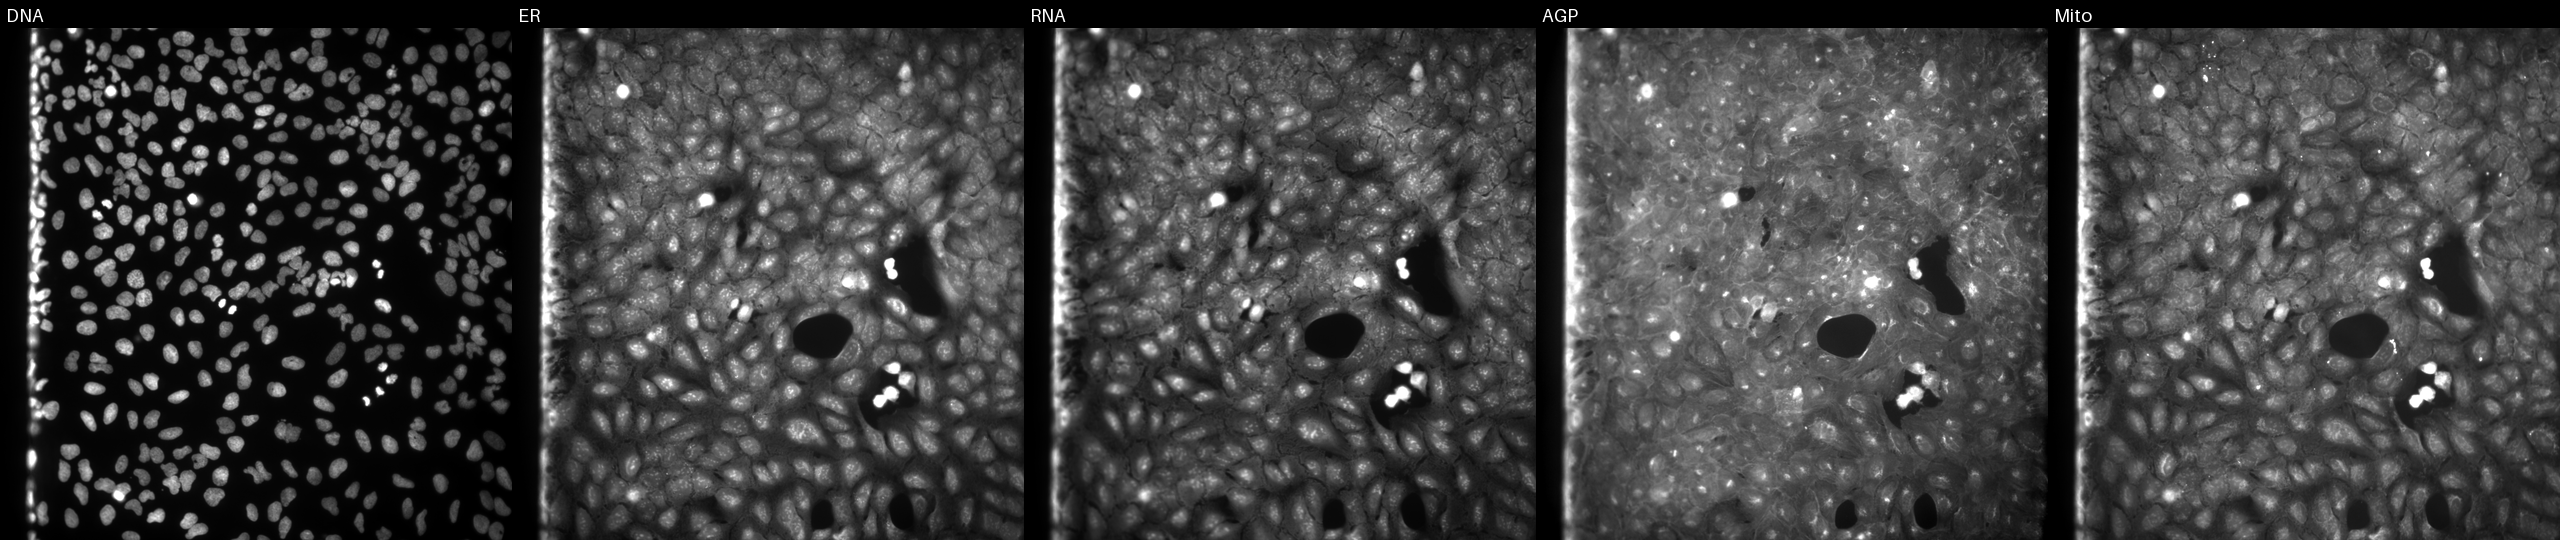
From left to right: Hoechst 33342, concanavalin A, SYTO 14, phalloidin and WGA, MitoTracker. U2OS osteosarcoma cells perturbed with a small-molecule compound. Cell Painting assay, JUMP-CP dataset.